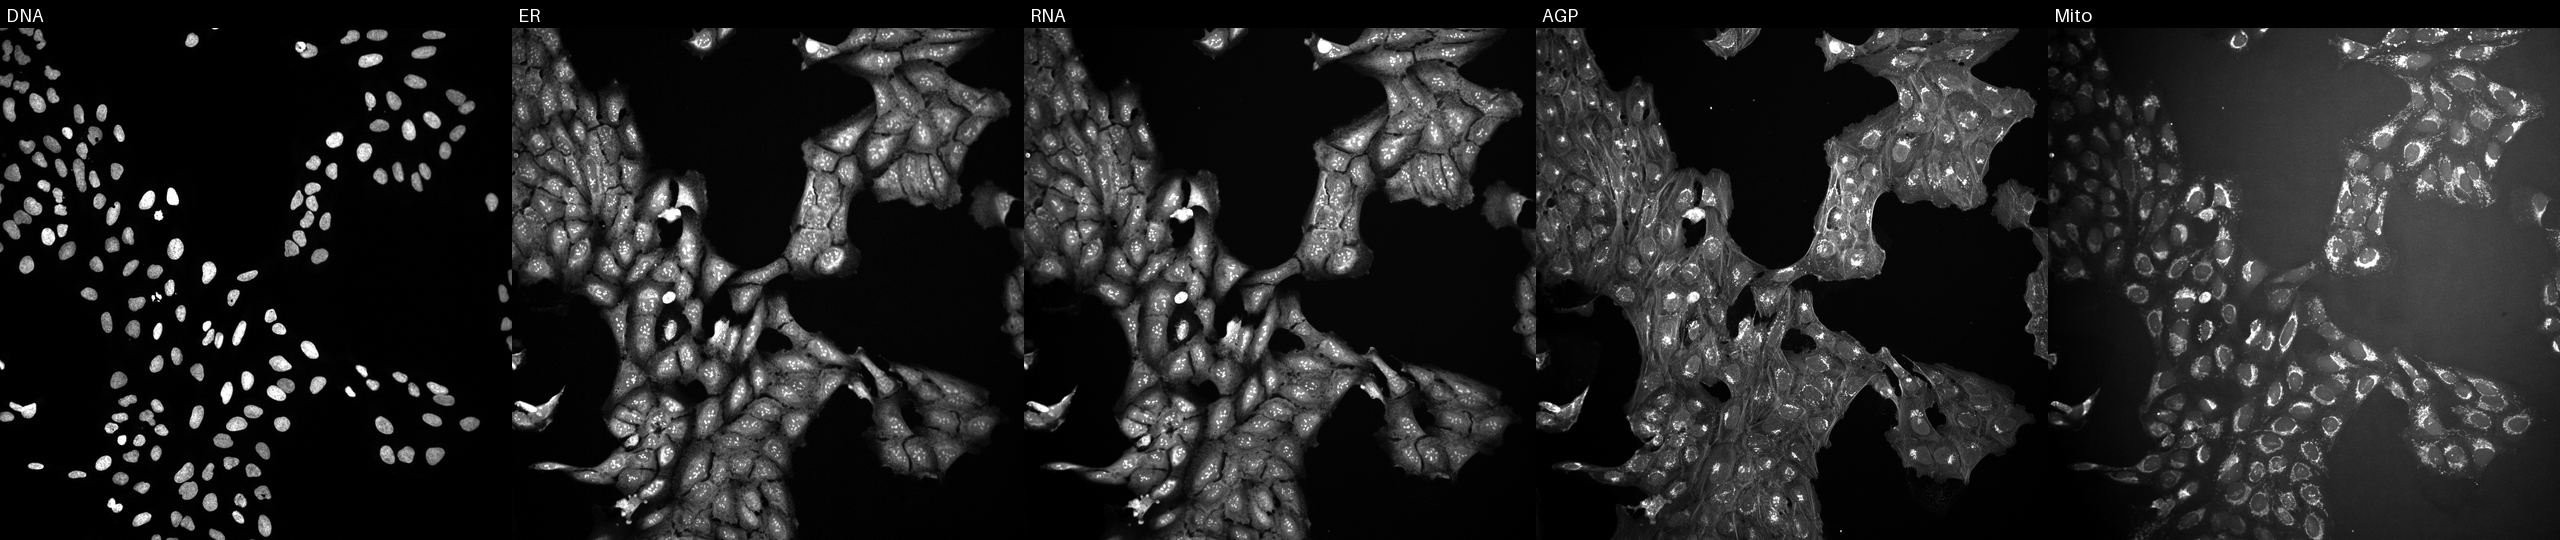
From left to right: DNA, ER, RNA, AGP, and Mito. U2OS osteosarcoma cells perturbed with a small-molecule compound (InChIKey GGDWCAKGYBTHCL-UHFFFAOYSA-N) (JUMP id JCP2022_025259). Cell Painting assay, JUMP-CP dataset.